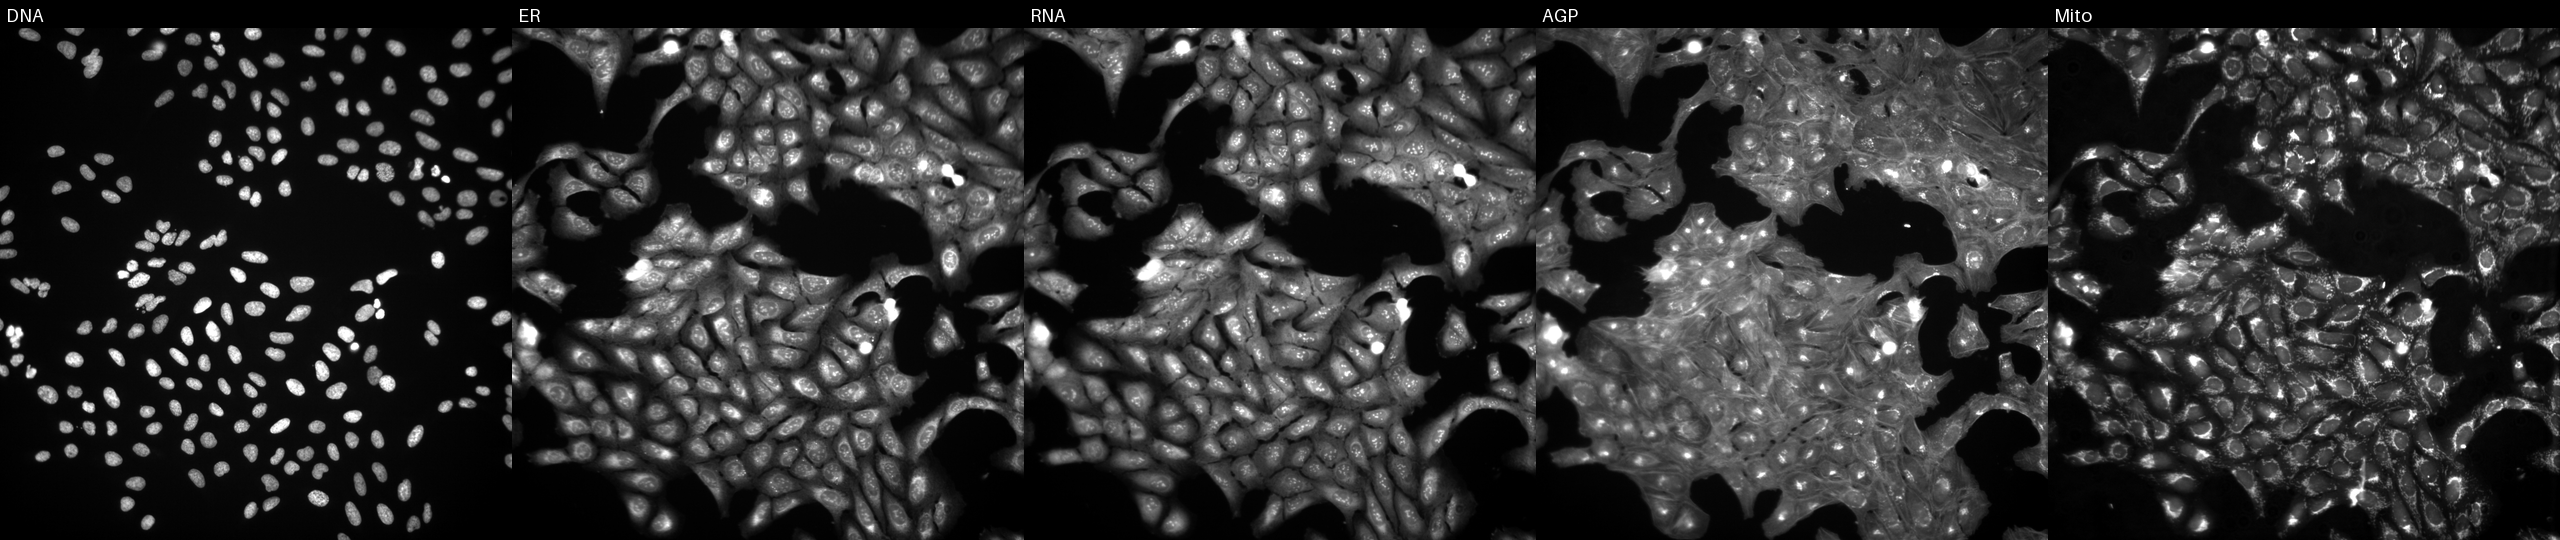
This image strip shows the five Cell Painting channels for a single field of U2OS cells treated with a small-molecule compound (InChIKey ZIUDADZJCKGWKR-UHFFFAOYSA-N) (JUMP id JCP2022_113600). Channels (left→right): DNA (nuclei); ER (endoplasmic reticulum); RNA (nucleoli and cytoplasmic RNA); AGP (actin cytoskeleton, Golgi, and plasma membrane); Mito (mitochondria).